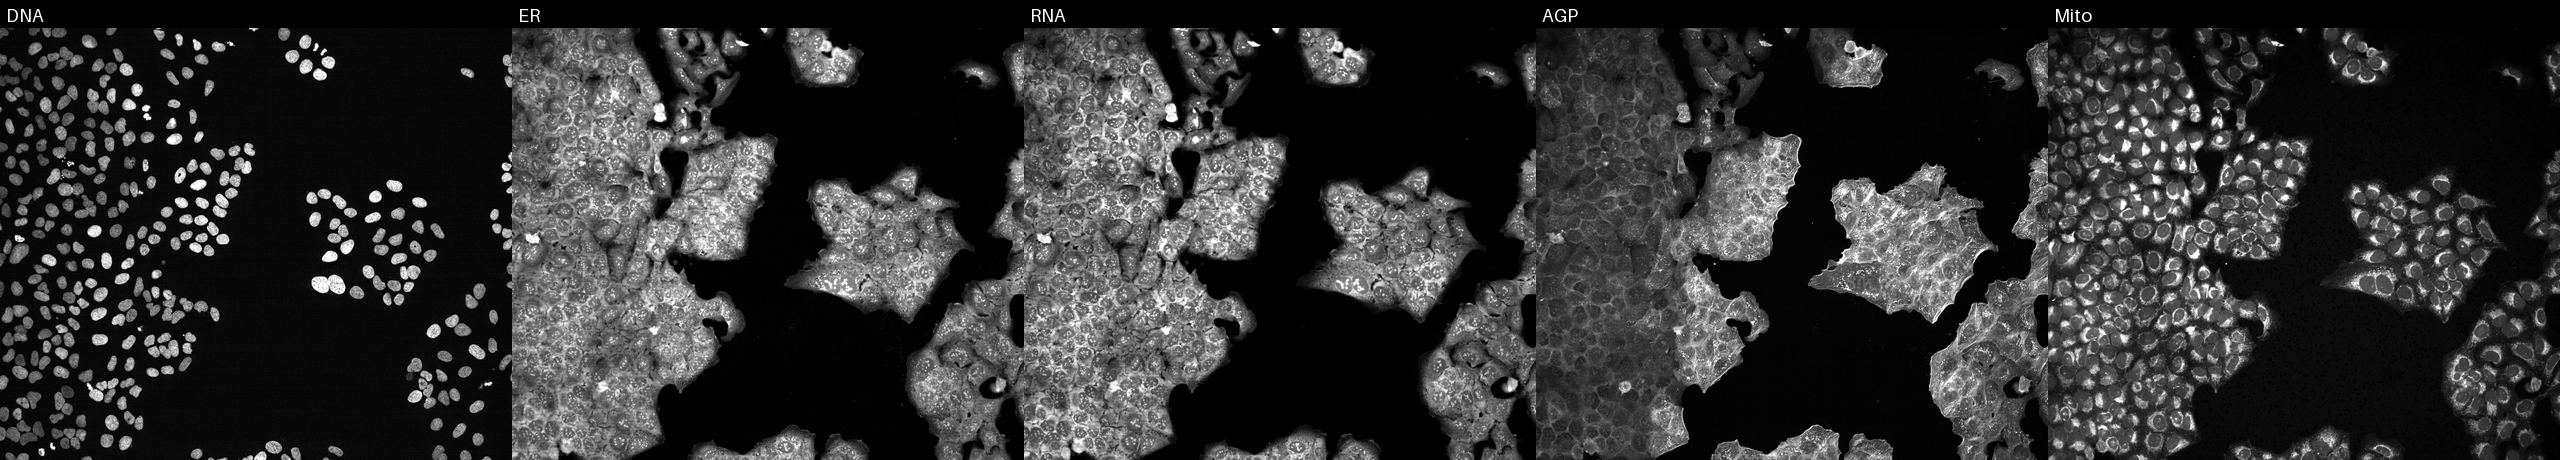
JUMP Cell Painting — CRISPR plate. U2OS cells exposed to the positive-control compound NVS-PAK1-1. From left to right: DNA (nuclei); ER (endoplasmic reticulum); RNA (nucleoli and cytoplasmic RNA); AGP (actin cytoskeleton, Golgi, and plasma membrane); Mito (mitochondria). Source 13, plate CP-CC9-R6-19, well J24.